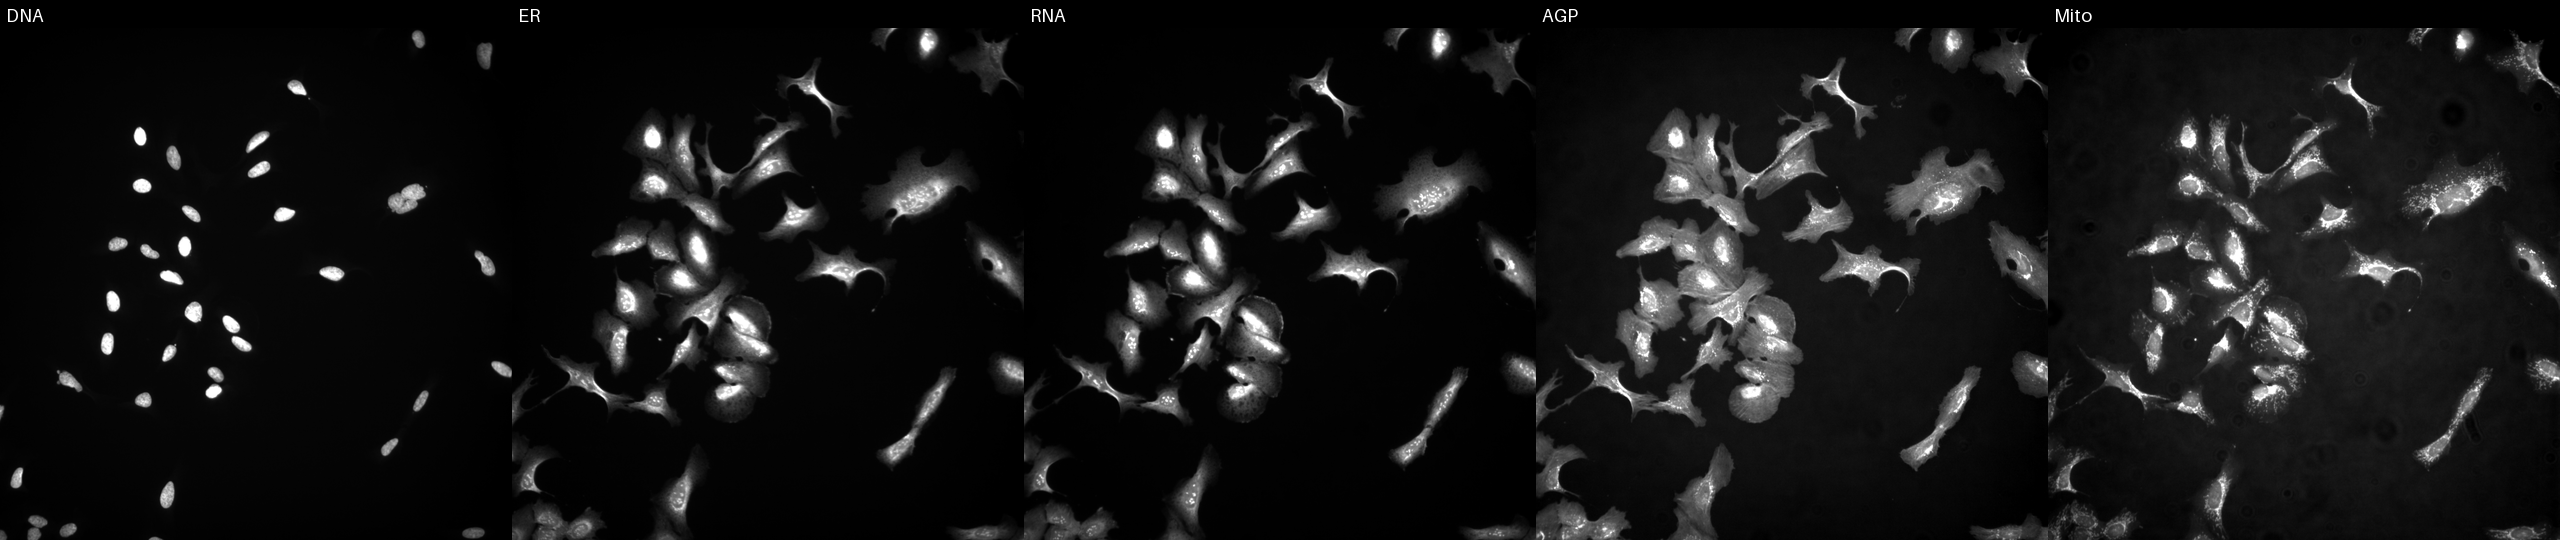
Five-channel Cell Painting image of U2OS cells overexpressing CETN2 via ORF transduction (JUMP id JCP2022_905592). From left to right: DNA, ER, RNA, AGP, and Mito.